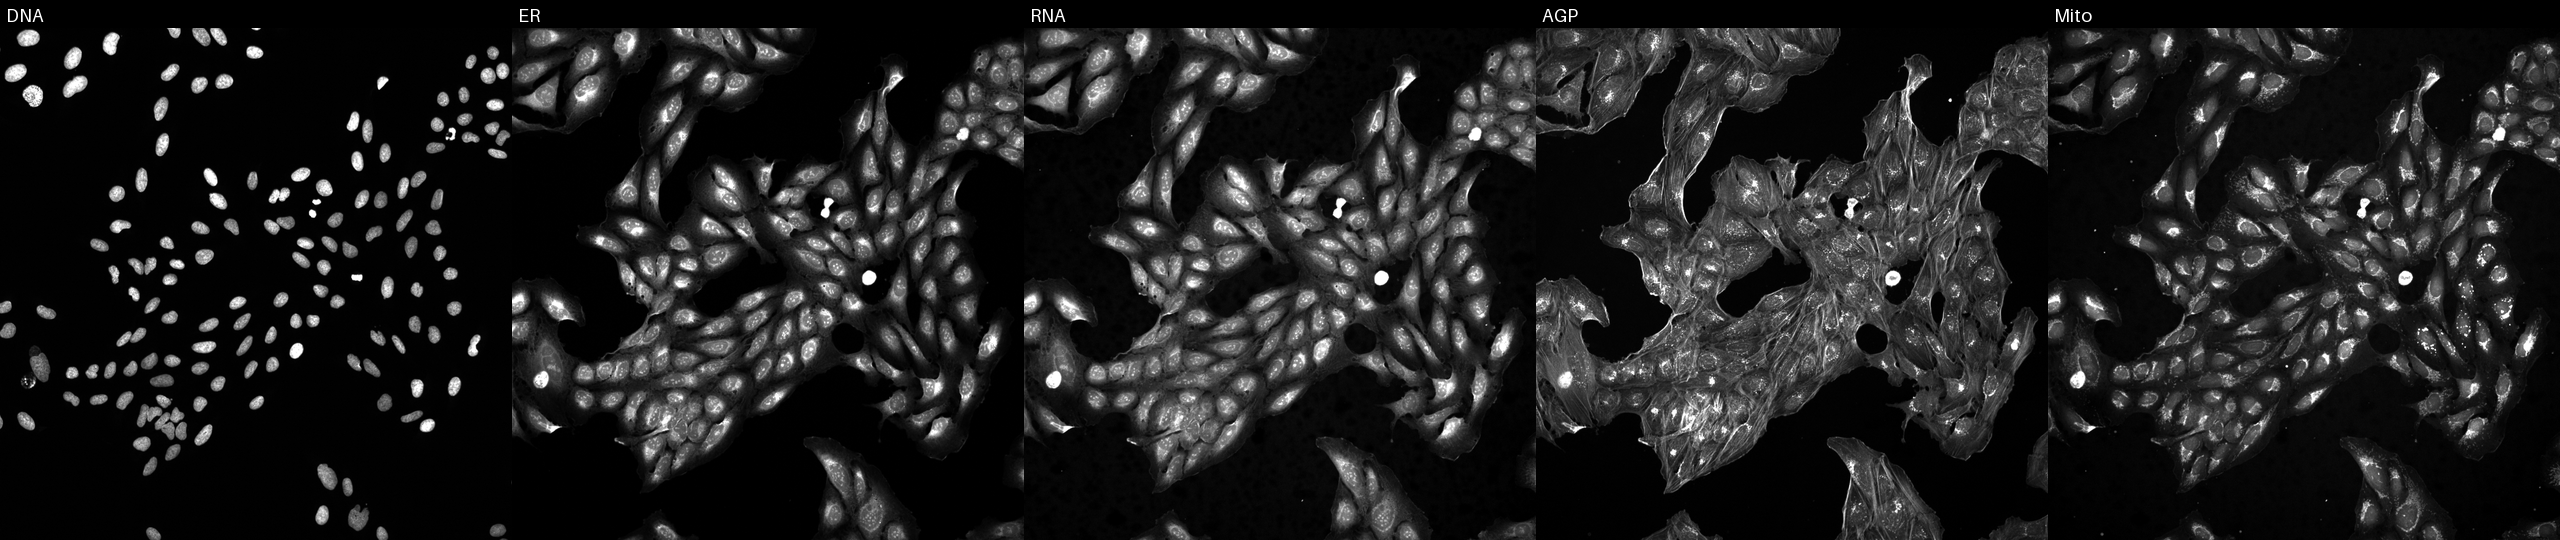
This image strip shows the five Cell Painting channels for a single field of U2OS cells treated with DMSO vehicle only (negative control). The five panels, left to right, show Hoechst 33342, concanavalin A, SYTO 14, phalloidin and WGA, MitoTracker.